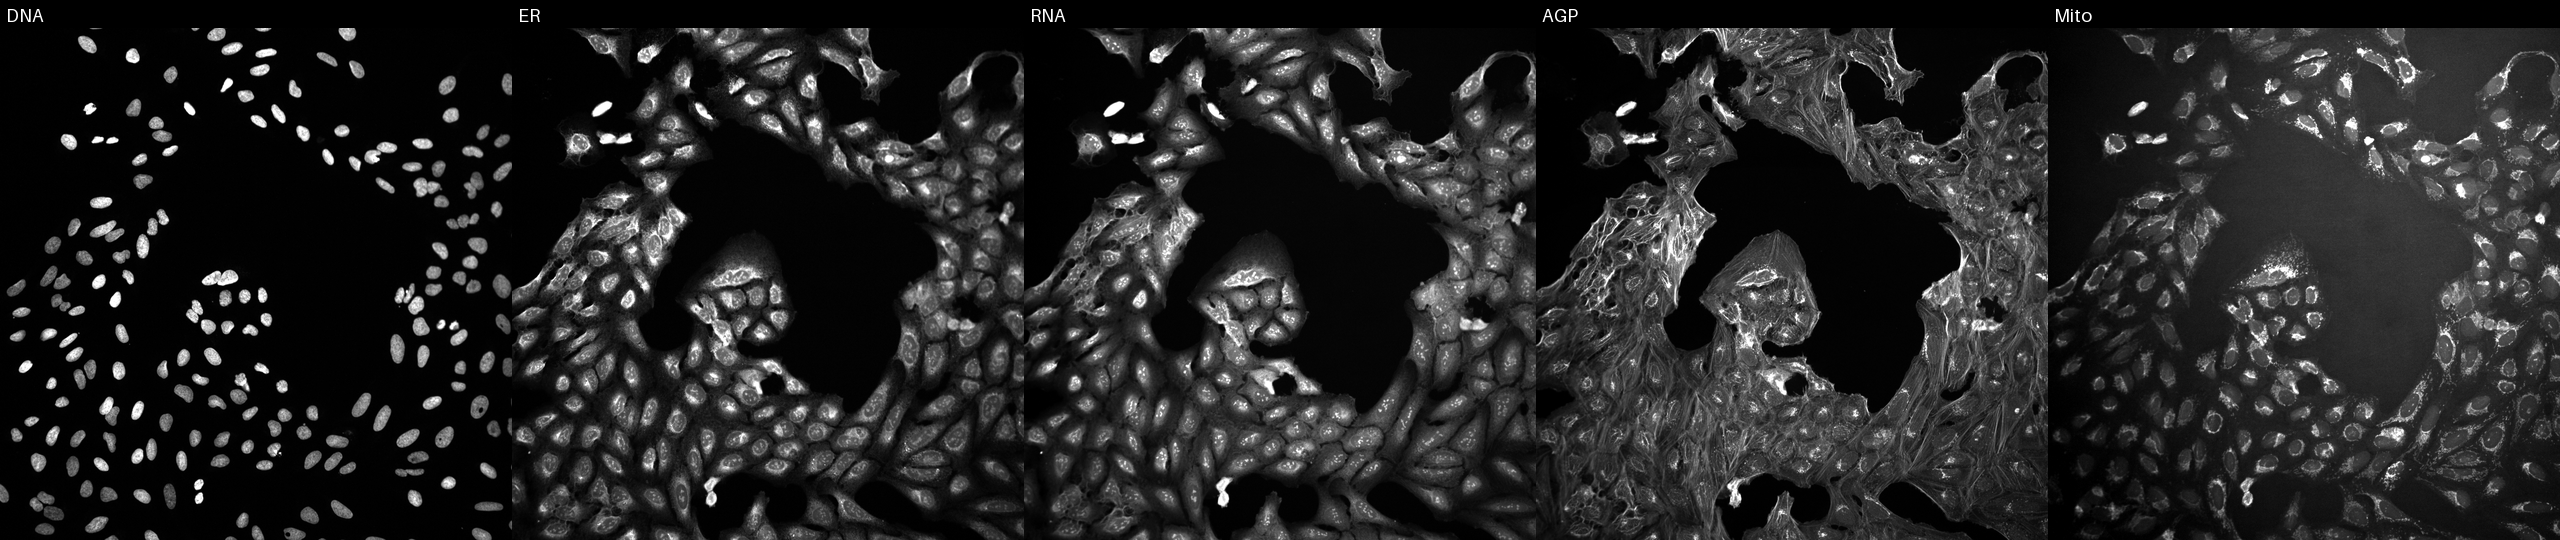
This image strip shows the five Cell Painting channels for a single field of U2OS cells treated with a small-molecule compound. The five panels, left to right, show DNA, ER, RNA, AGP, and Mito. Source 10, plate Dest210531-152324, well I16.